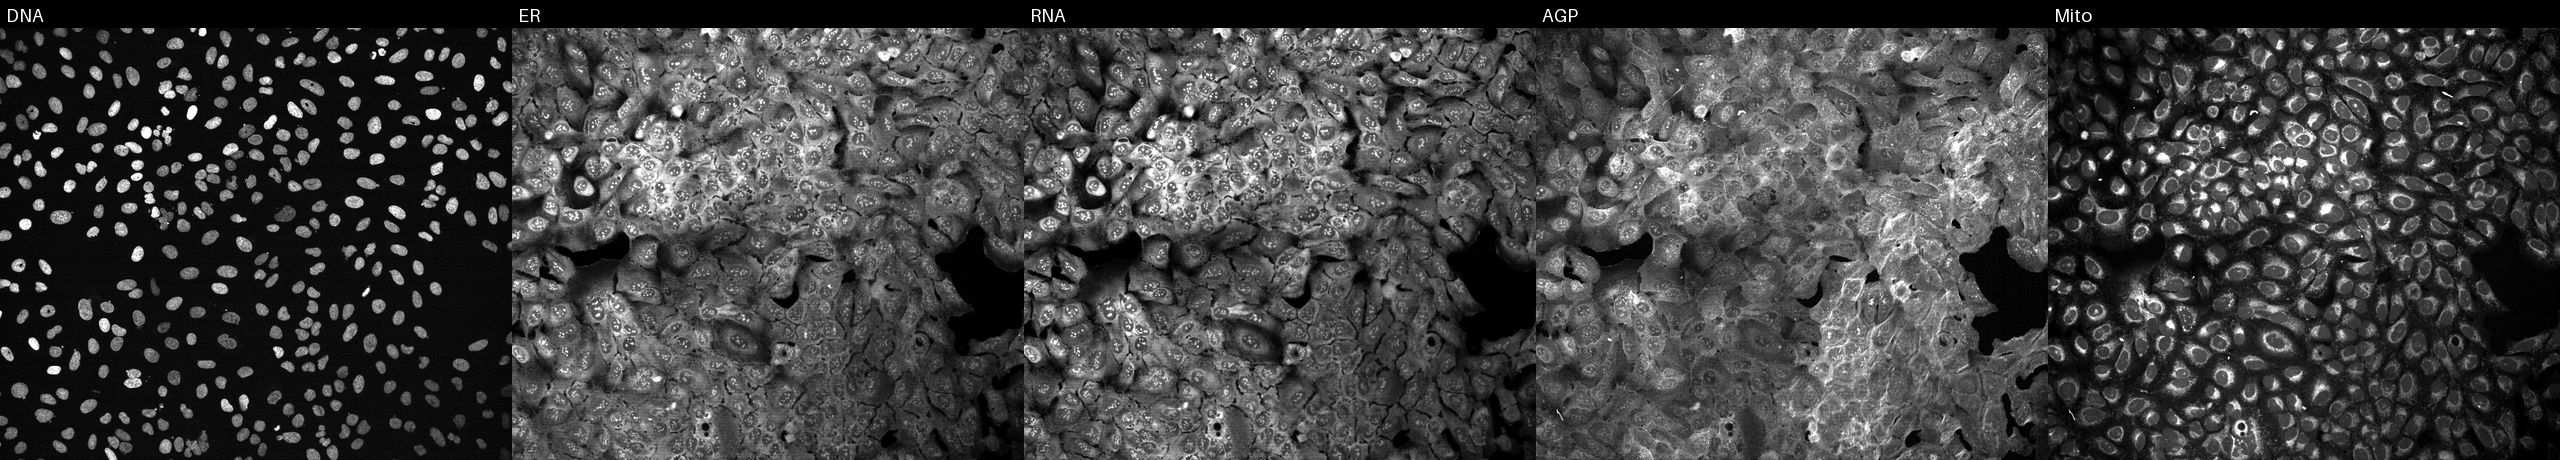
U2OS cells, Cell Painting assay, following CRISPR knockout of GANC. Panels show, left to right, DNA, ER, RNA, AGP, and Mito. Each panel is percentile-stretched 16-bit fluorescence.